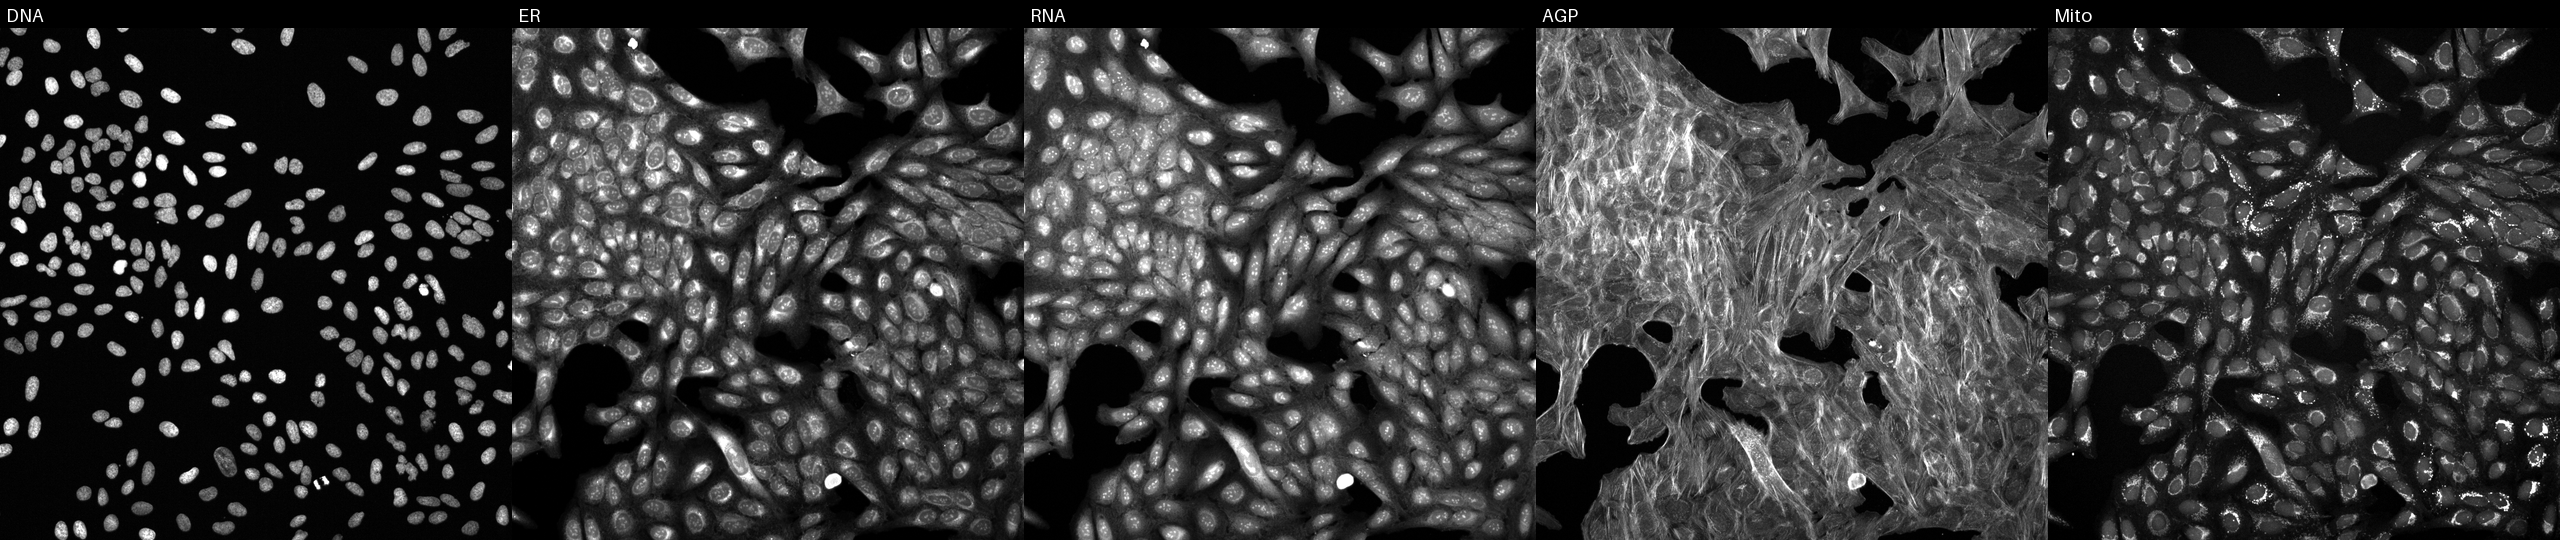
JUMP Cell Painting — TARGET2 plate. U2OS cells treated with a small-molecule compound (InChIKey HKQYGTCOTHHOMP-UHFFFAOYSA-N) (JUMP id JCP2022_030831). The five panels, left to right, show DNA, ER, RNA, AGP, and Mito. Source 6, plate 110000293081, well P16.